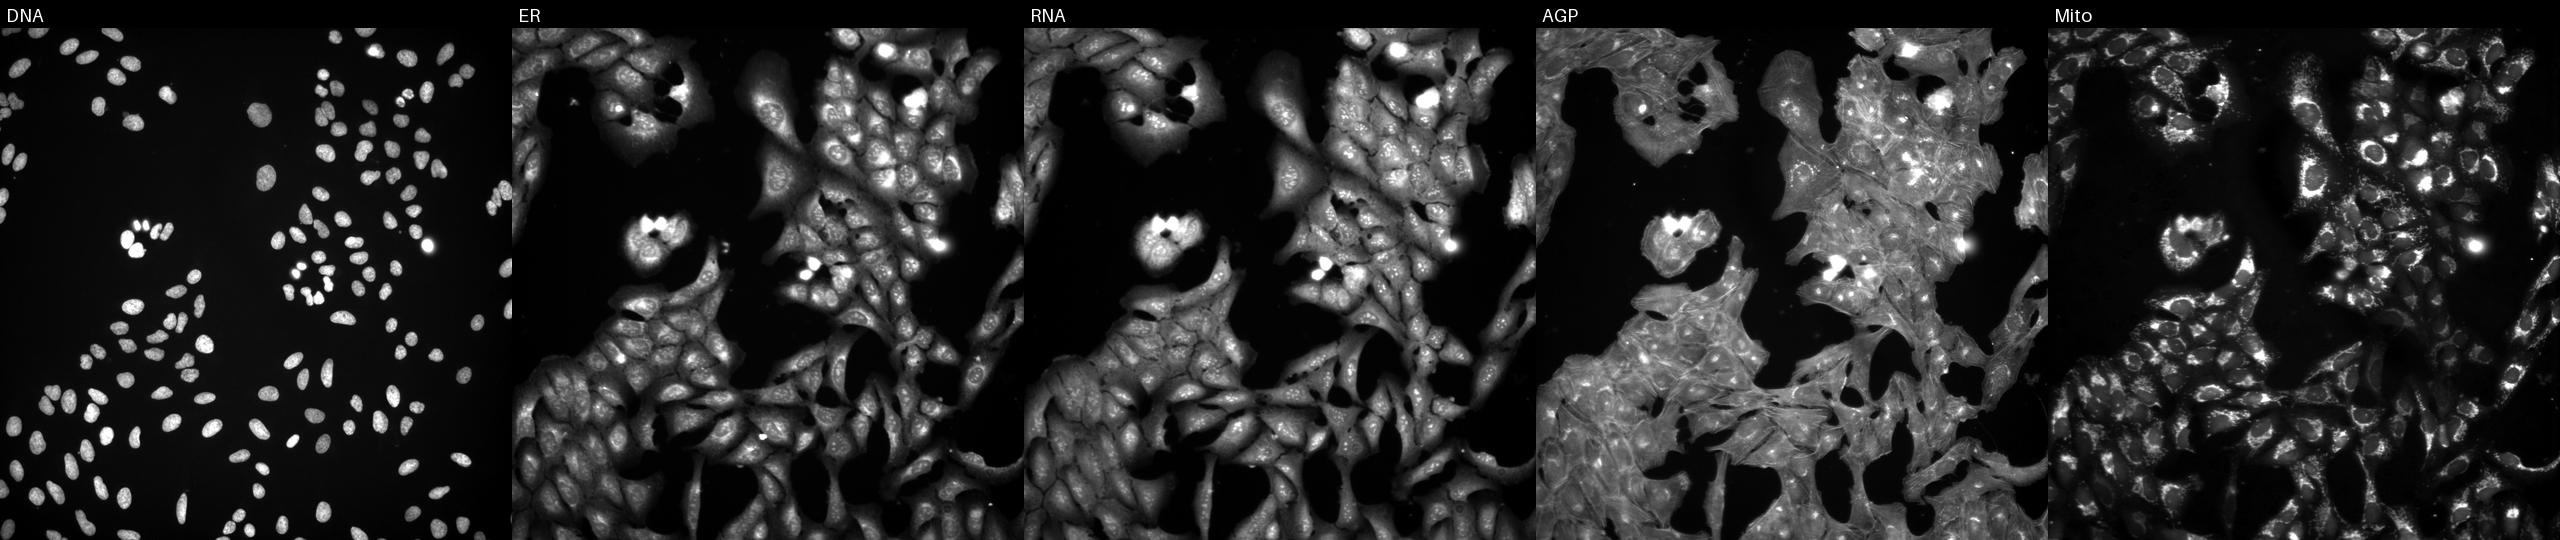
This image strip shows the five Cell Painting channels for a single field of U2OS cells treated with DMSO vehicle only (negative control) (JUMP id JCP2022_033924). Panels show, left to right, DNA, ER, RNA, AGP, and Mito.